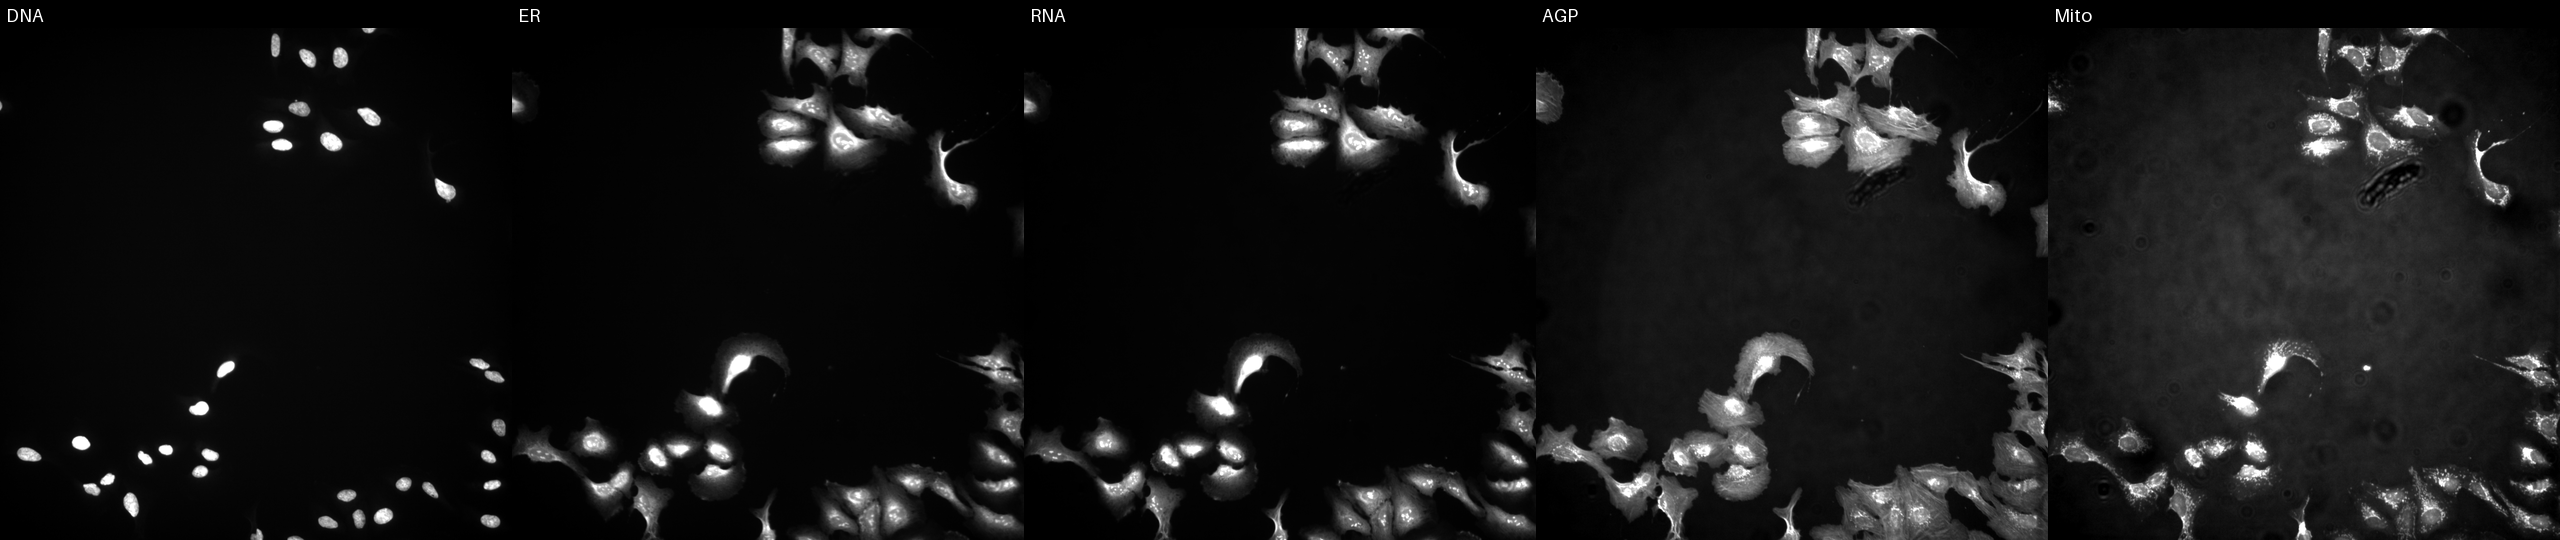
U2OS cells, Cell Painting assay, transduced with an ORF construct for PCAT4 (JUMP id JCP2022_909583). Panels show, left to right, DNA, ER, RNA, AGP, and Mito. Each panel is percentile-stretched 16-bit fluorescence. Source 4, plate BR00124784, well N01.